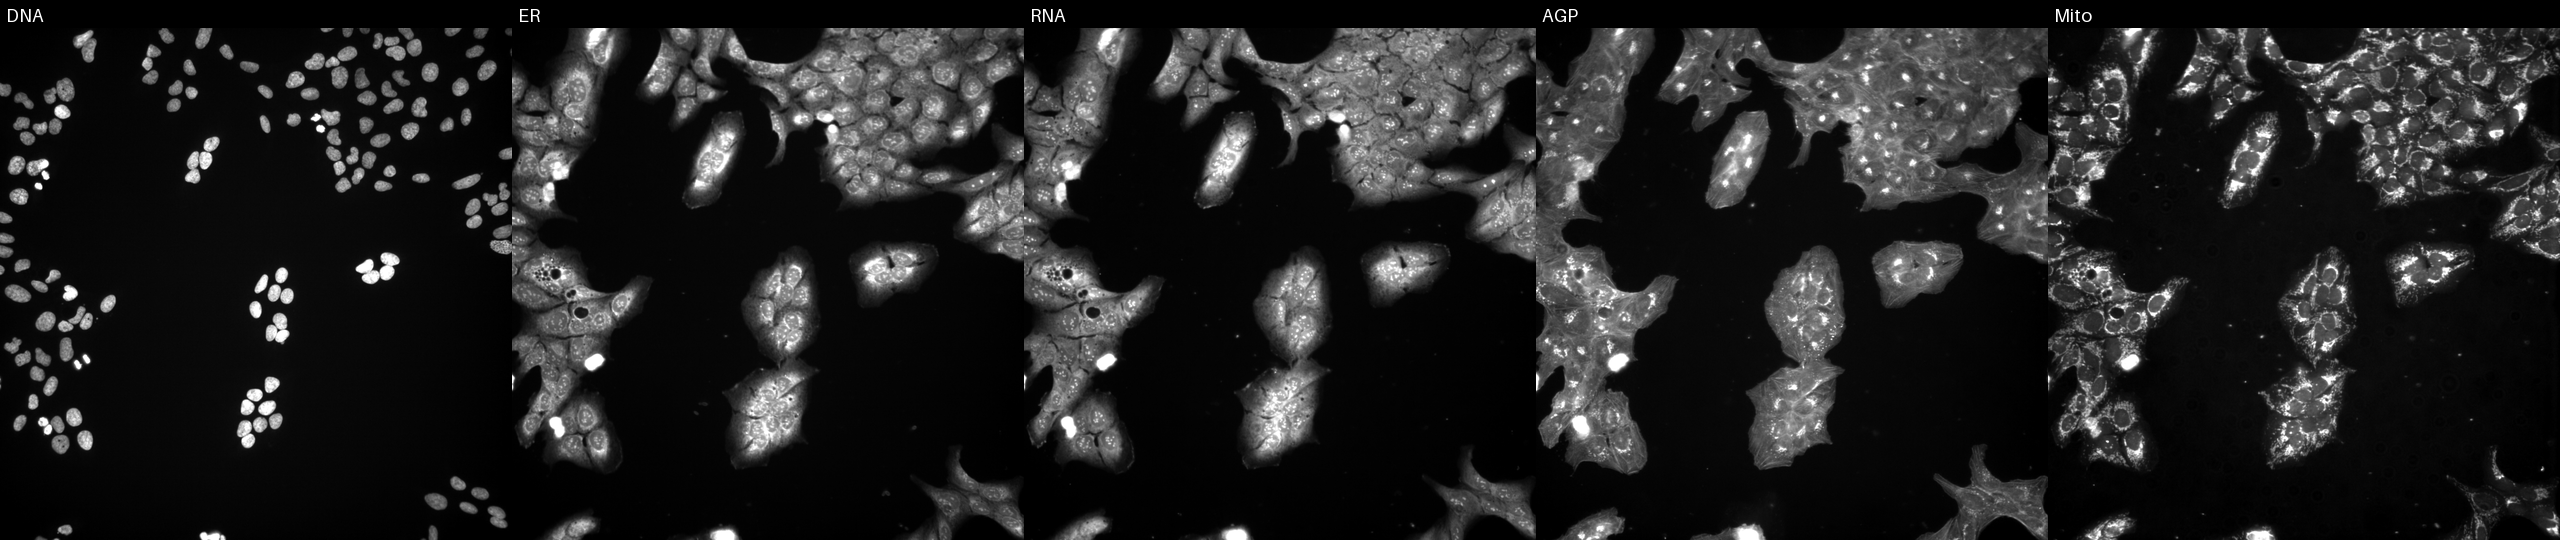
U2OS cells, Cell Painting assay, treated with a small-molecule compound (InChIKey CDMGBJANTYXAIV-UHFFFAOYSA-N). The five panels, left to right, show DNA (nuclei); ER (endoplasmic reticulum); RNA (nucleoli and cytoplasmic RNA); AGP (actin cytoskeleton, Golgi, and plasma membrane); Mito (mitochondria). Each panel is percentile-stretched 16-bit fluorescence.